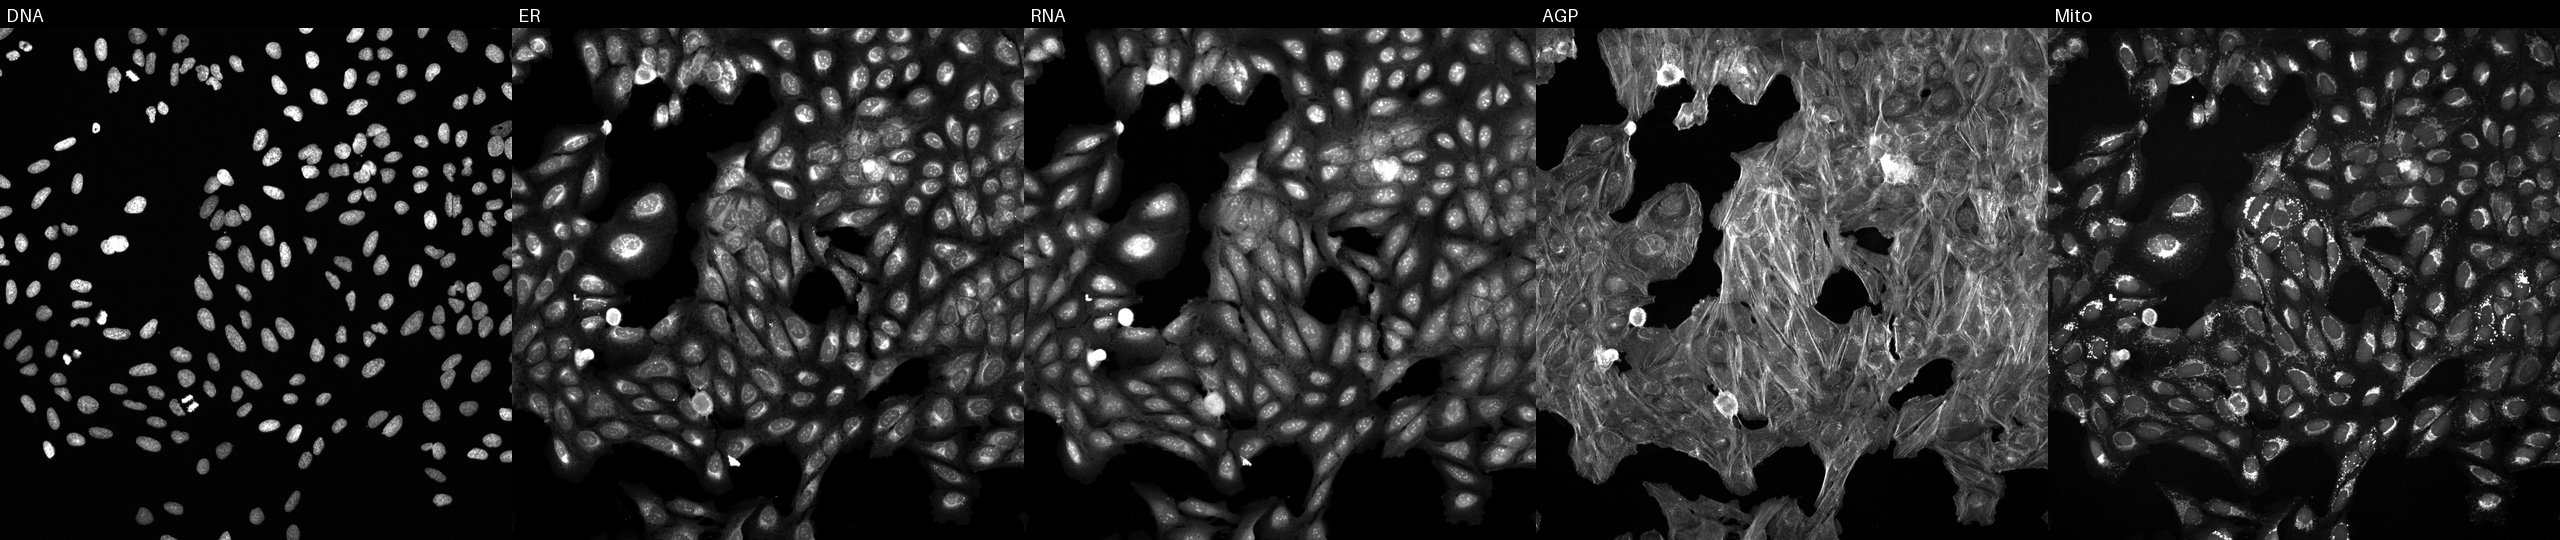
JUMP Cell Painting — COMPOUND plate. U2OS cells treated with a small-molecule compound (InChIKey NPQNPAXGLCWNBX-UHFFFAOYSA-N). From left to right: DNA (nuclei); ER (endoplasmic reticulum); RNA (nucleoli and cytoplasmic RNA); AGP (actin cytoskeleton, Golgi, and plasma membrane); Mito (mitochondria).